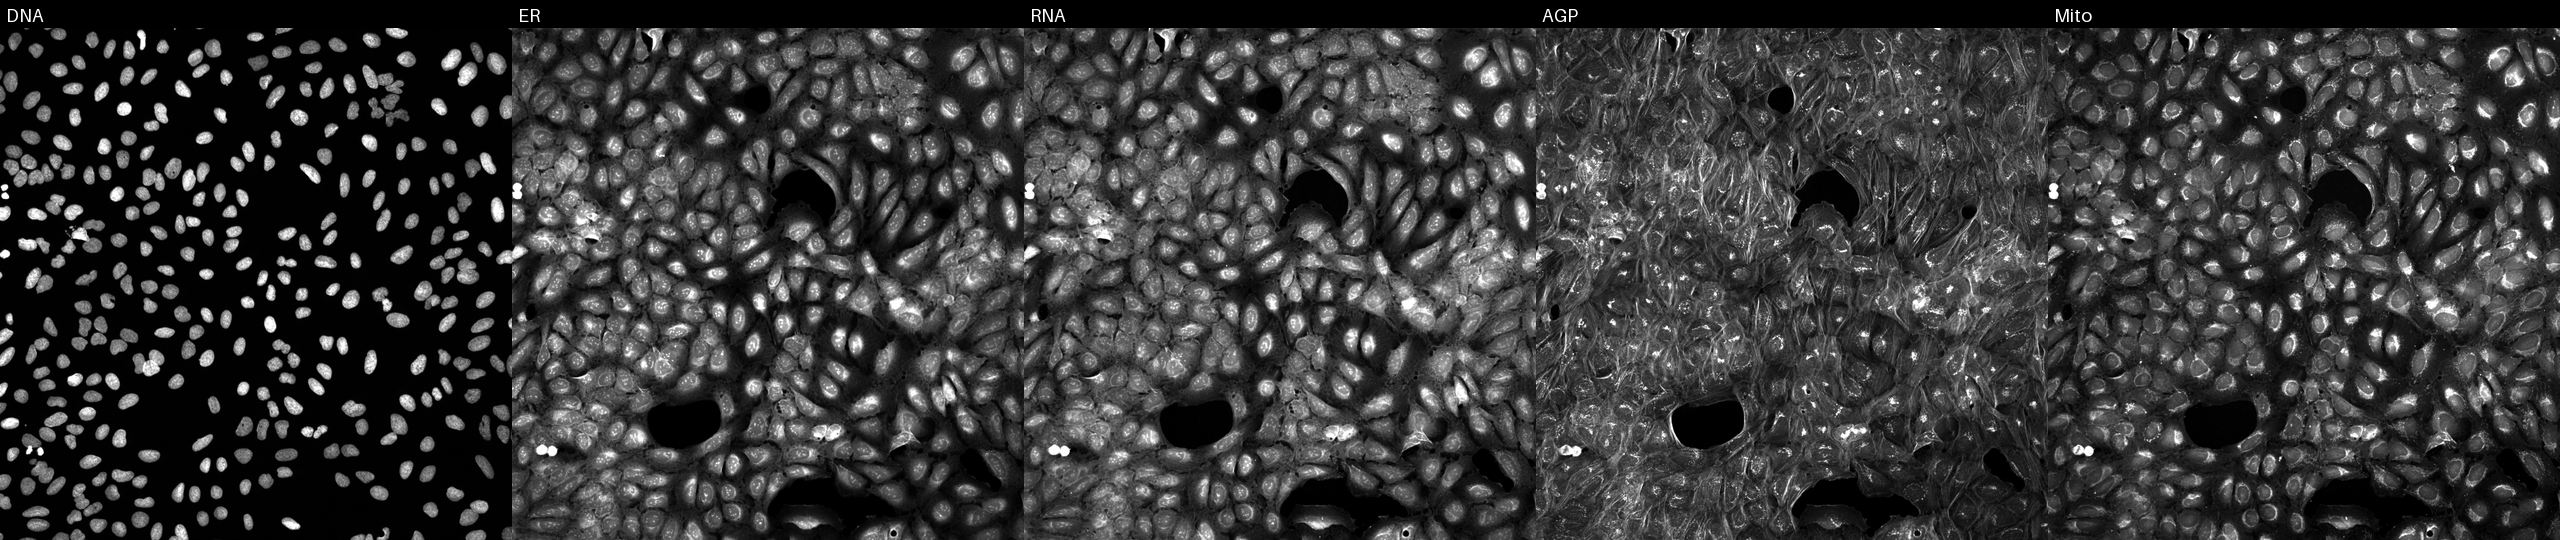
High-content fluorescence microscopy (Cell Painting). Cell line: U2OS. Perturbation: exposed to a small-molecule compound. The five panels, left to right, show Hoechst 33342, concanavalin A, SYTO 14, phalloidin and WGA, MitoTracker.